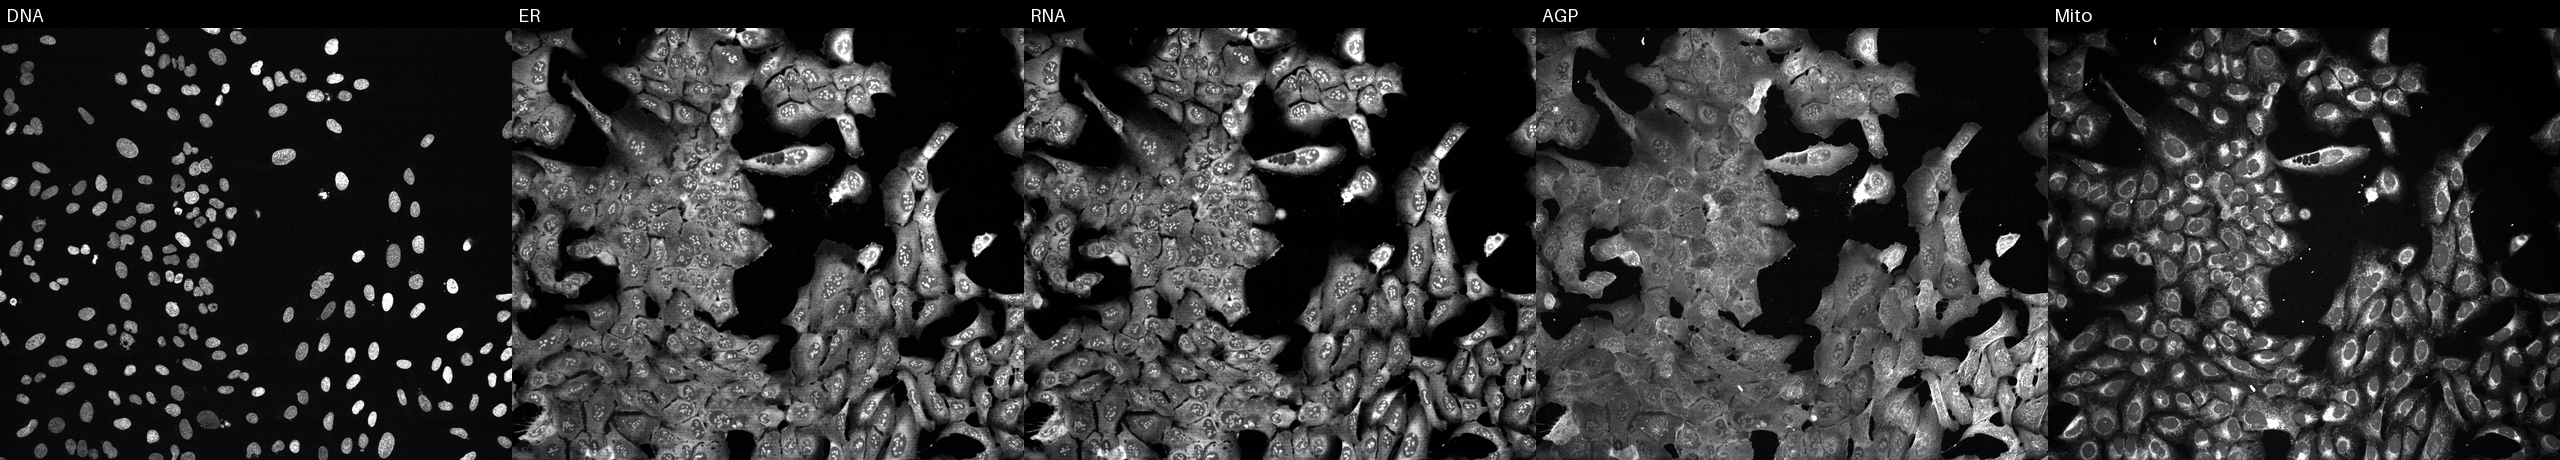
U2OS cells, Cell Painting assay, with EIF3E knocked out by CRISPR (JUMP id JCP2022_802060). Channels (left→right): DNA, ER, RNA, AGP, and Mito. Each panel is percentile-stretched 16-bit fluorescence.